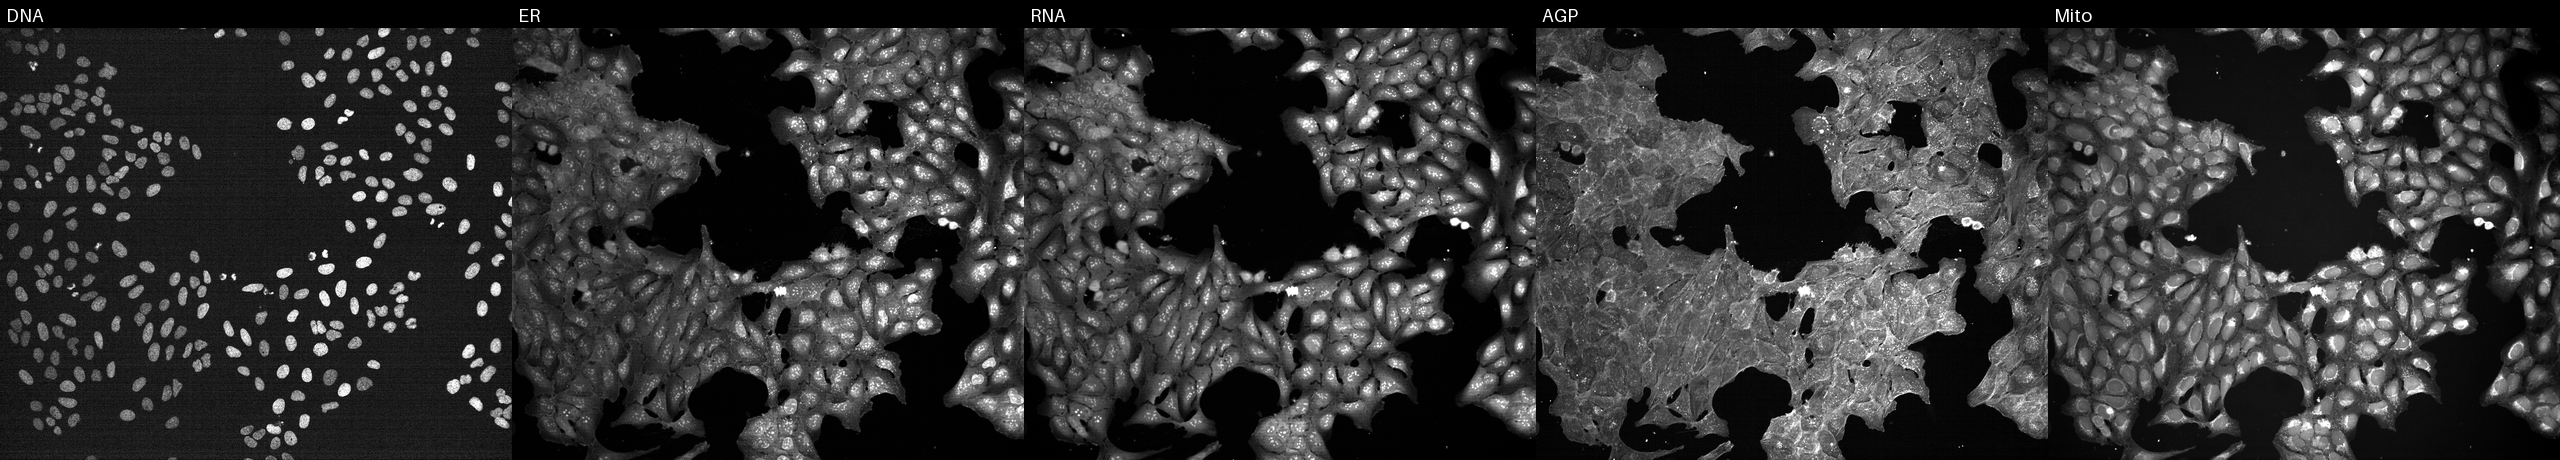
High-content fluorescence microscopy (Cell Painting). Cell line: U2OS. Perturbation: perturbed with a small-molecule compound (InChIKey JYLNVJYYQQXNEK-UHFFFAOYSA-N) [SMILES: NCC(CS(=O)(=O)O)c1ccc(Cl)cc1]. From left to right: DNA (nuclei); ER (endoplasmic reticulum); RNA (nucleoli and cytoplasmic RNA); AGP (actin cytoskeleton, Golgi, and plasma membrane); Mito (mitochondria). Source 7, plate CP1-SC1-25, well I03.